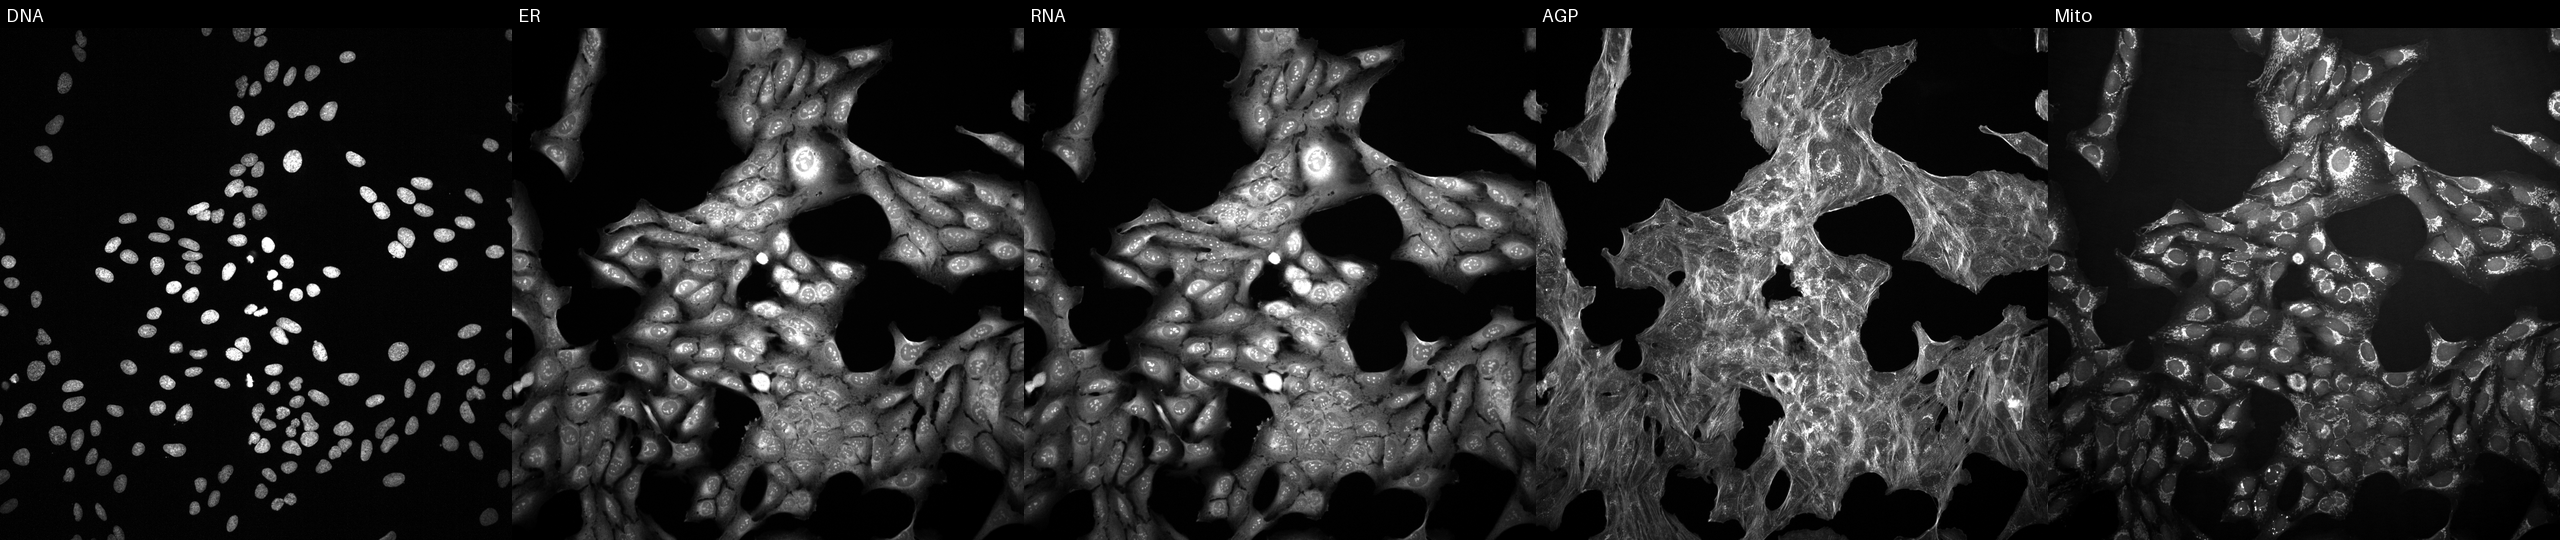
High-content fluorescence microscopy (Cell Painting). Cell line: U2OS. Perturbation: exposed to a small-molecule compound (JUMP id JCP2022_023781). From left to right: DNA (nuclei); ER (endoplasmic reticulum); RNA (nucleoli and cytoplasmic RNA); AGP (actin cytoskeleton, Golgi, and plasma membrane); Mito (mitochondria).